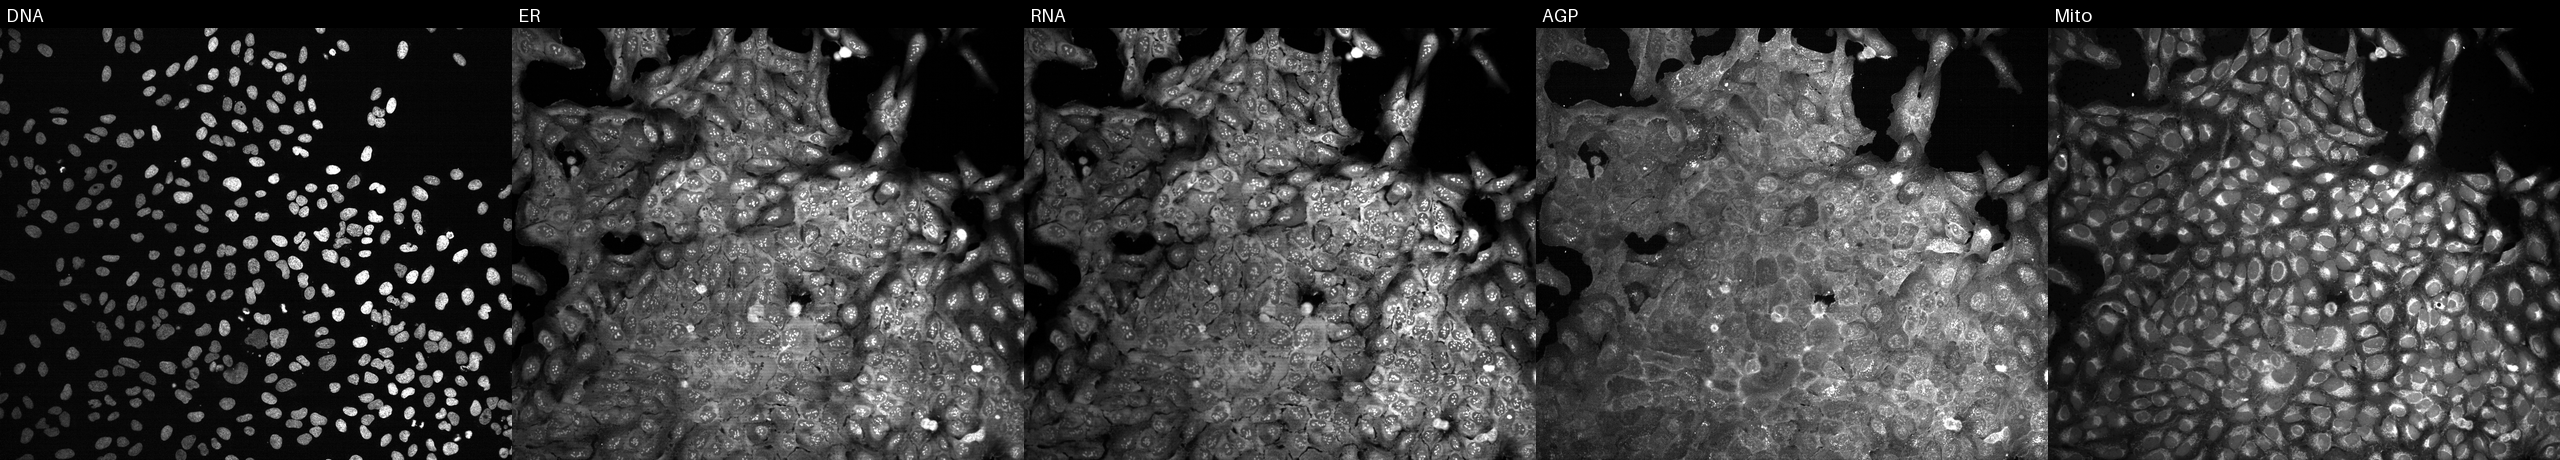
This image strip shows the five Cell Painting channels for a single field of U2OS cells following CRISPR knockout of ARSK. Panels show, left to right, DNA (nuclei); ER (endoplasmic reticulum); RNA (nucleoli and cytoplasmic RNA); AGP (actin cytoskeleton, Golgi, and plasma membrane); Mito (mitochondria).